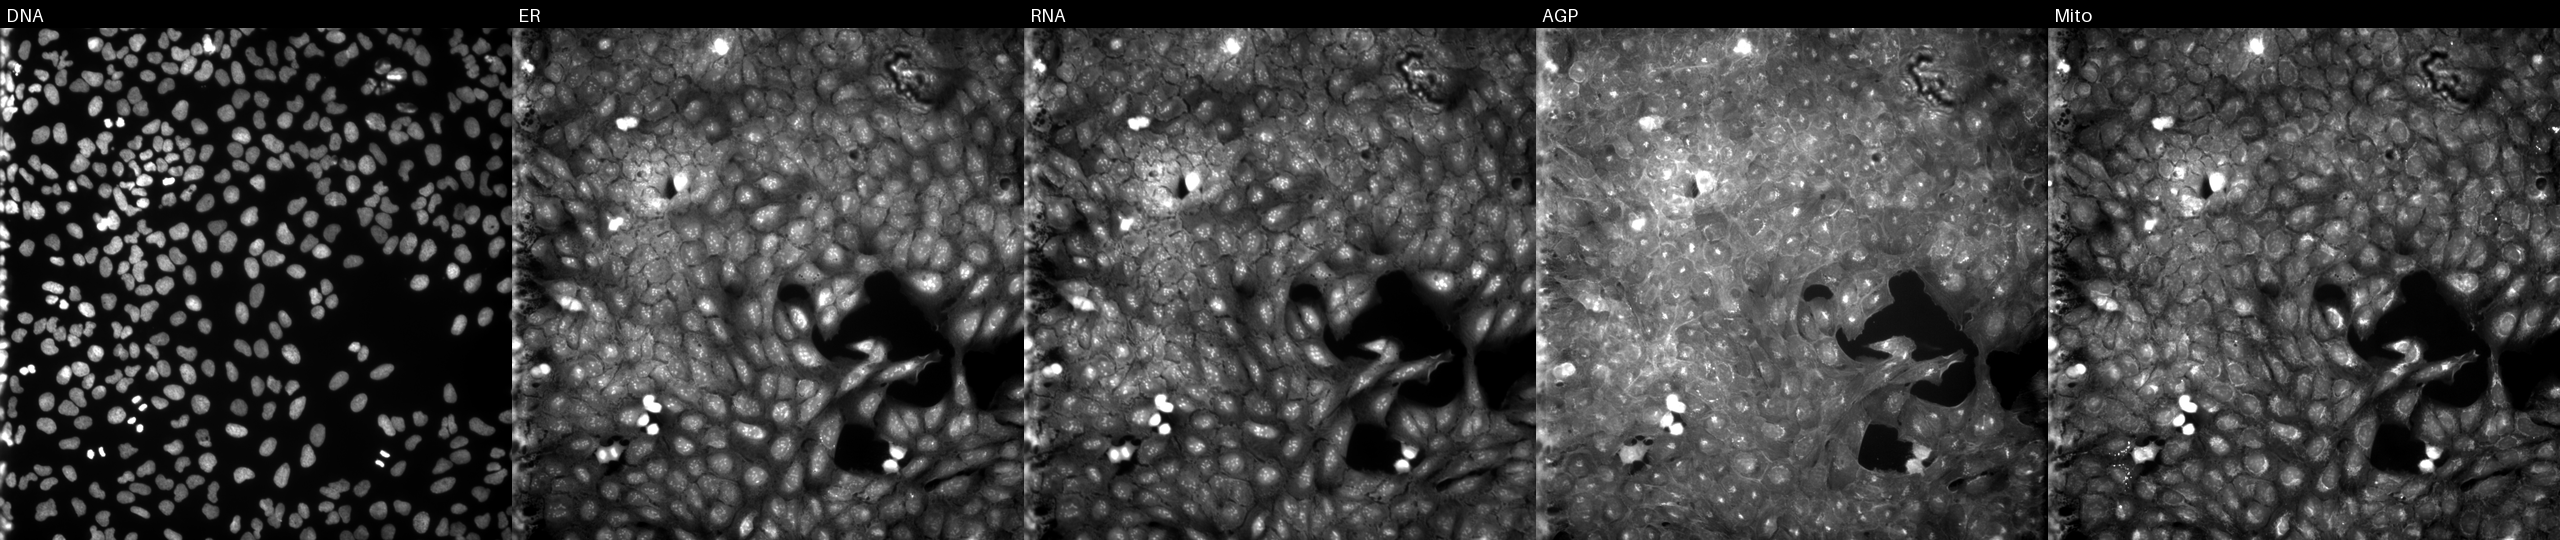
High-content fluorescence microscopy (Cell Painting). Cell line: U2OS. Perturbation: exposed to the positive-control compound quinidine. The five panels, left to right, show DNA (nuclei); ER (endoplasmic reticulum); RNA (nucleoli and cytoplasmic RNA); AGP (actin cytoskeleton, Golgi, and plasma membrane); Mito (mitochondria). Source 9, plate GR00003381, well G24.